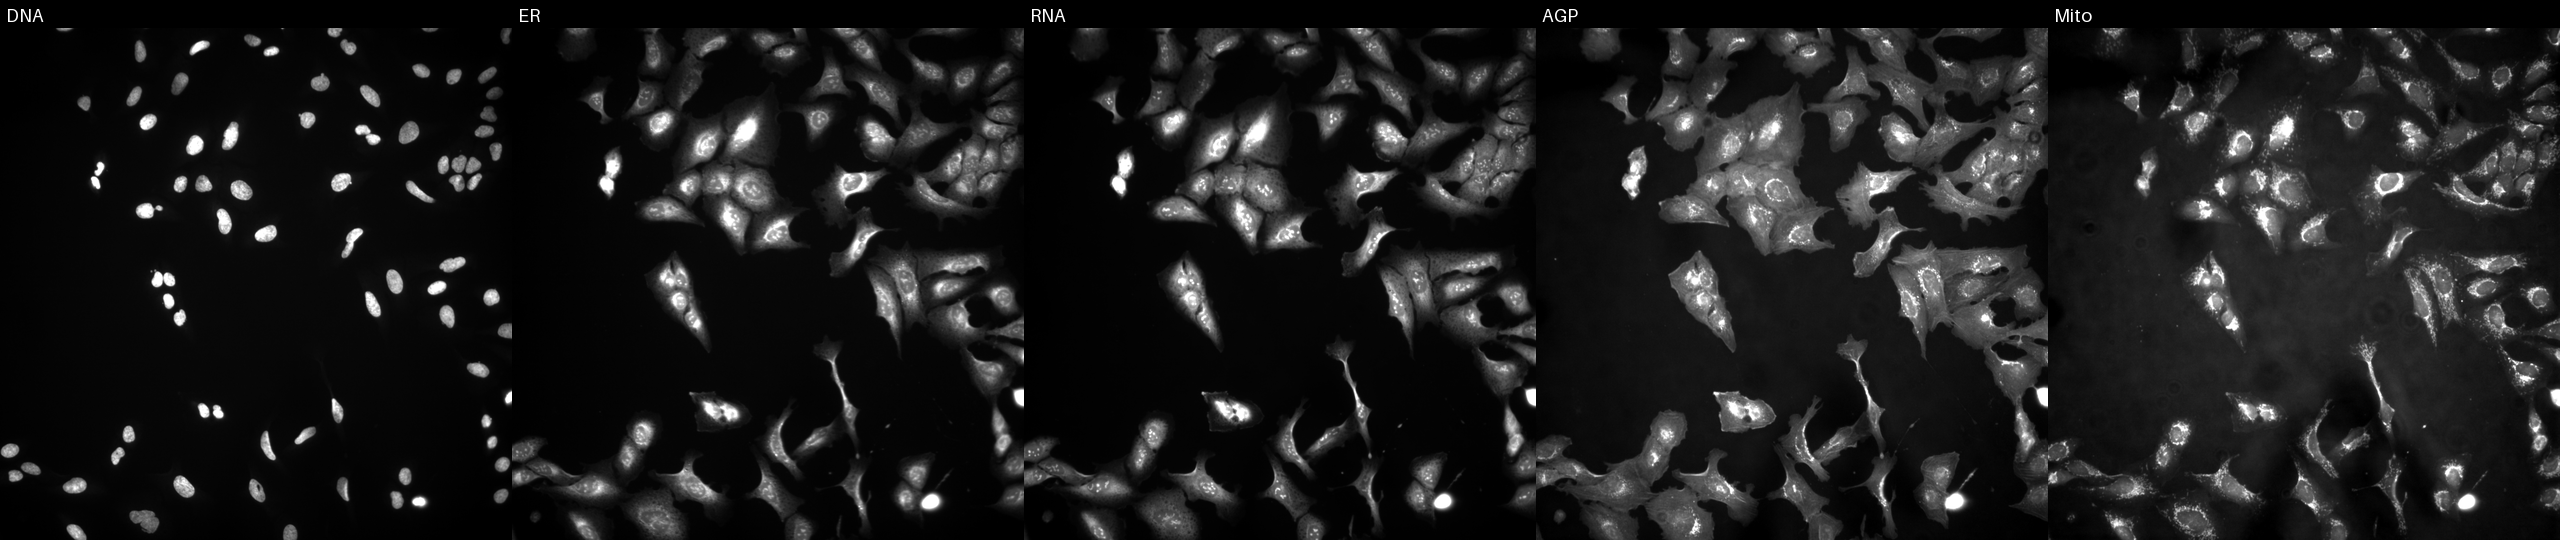
From left to right: Hoechst 33342, concanavalin A, SYTO 14, phalloidin and WGA, MitoTracker. U2OS osteosarcoma cells with SARAF overexpressed (ORF) (JUMP id JCP2022_903155). Cell Painting assay, JUMP-CP dataset. Source 4, plate BR00121543, well N15.